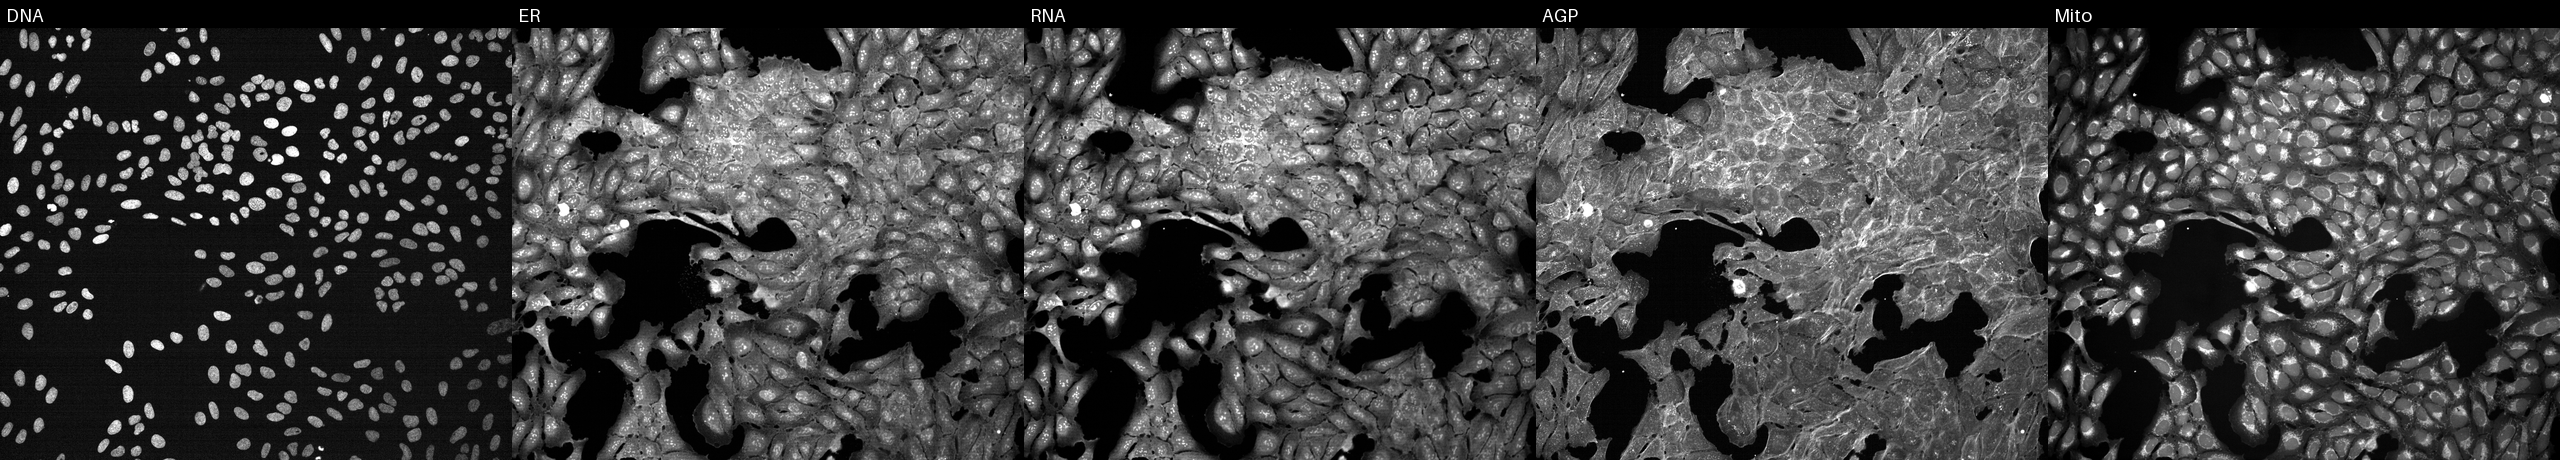
High-content fluorescence microscopy (Cell Painting). Cell line: U2OS. Perturbation: perturbed with a small-molecule compound [SMILES: Cc1[nH]cnc1CCN]. The five panels, left to right, show DNA, ER, RNA, AGP, and Mito. Source 7, plate CP3-SC1-25, well D23.